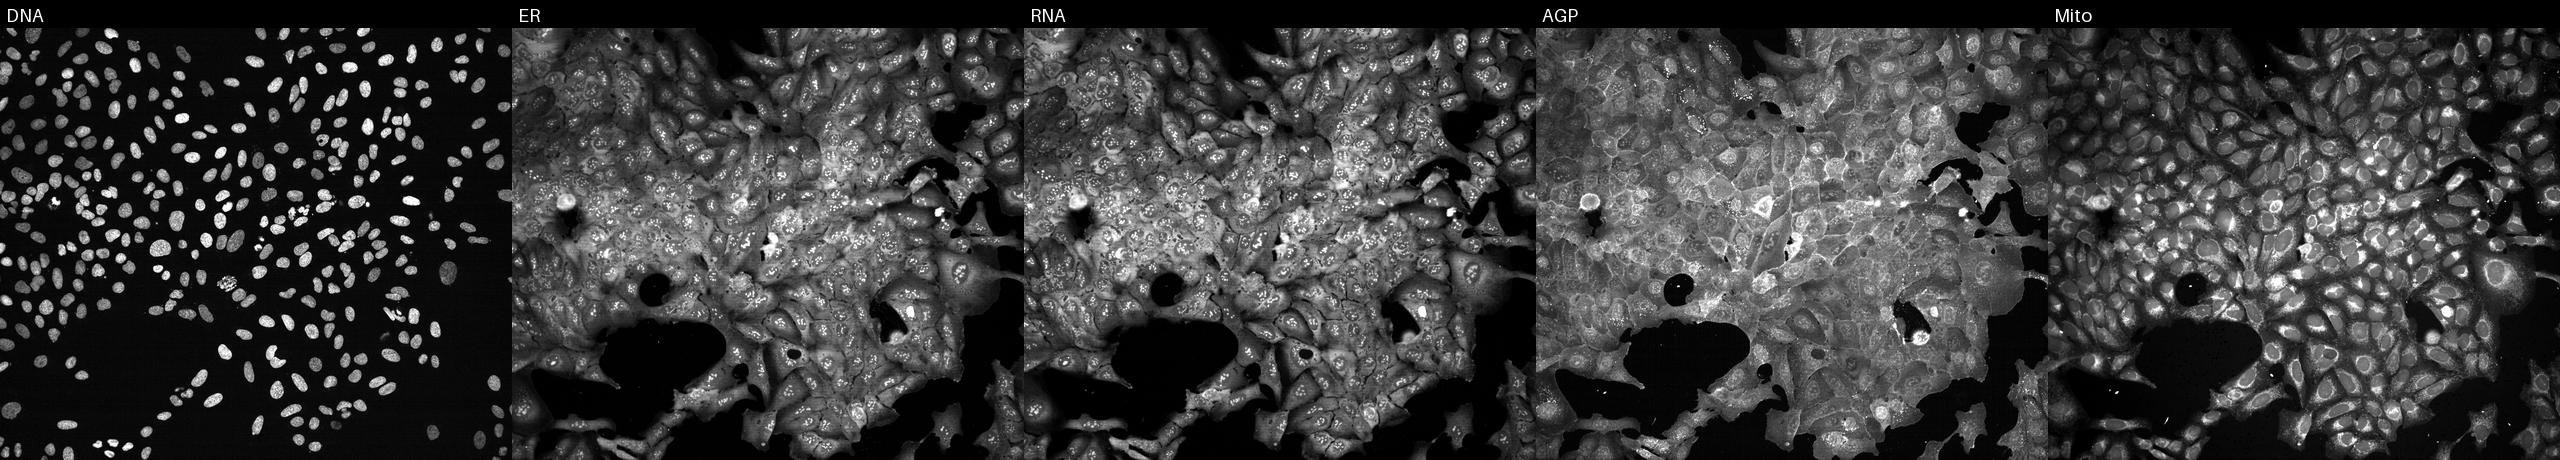
Five-channel Cell Painting image of U2OS cells following CRISPR knockout of CCL14. From left to right: DNA, ER, RNA, AGP, and Mito.